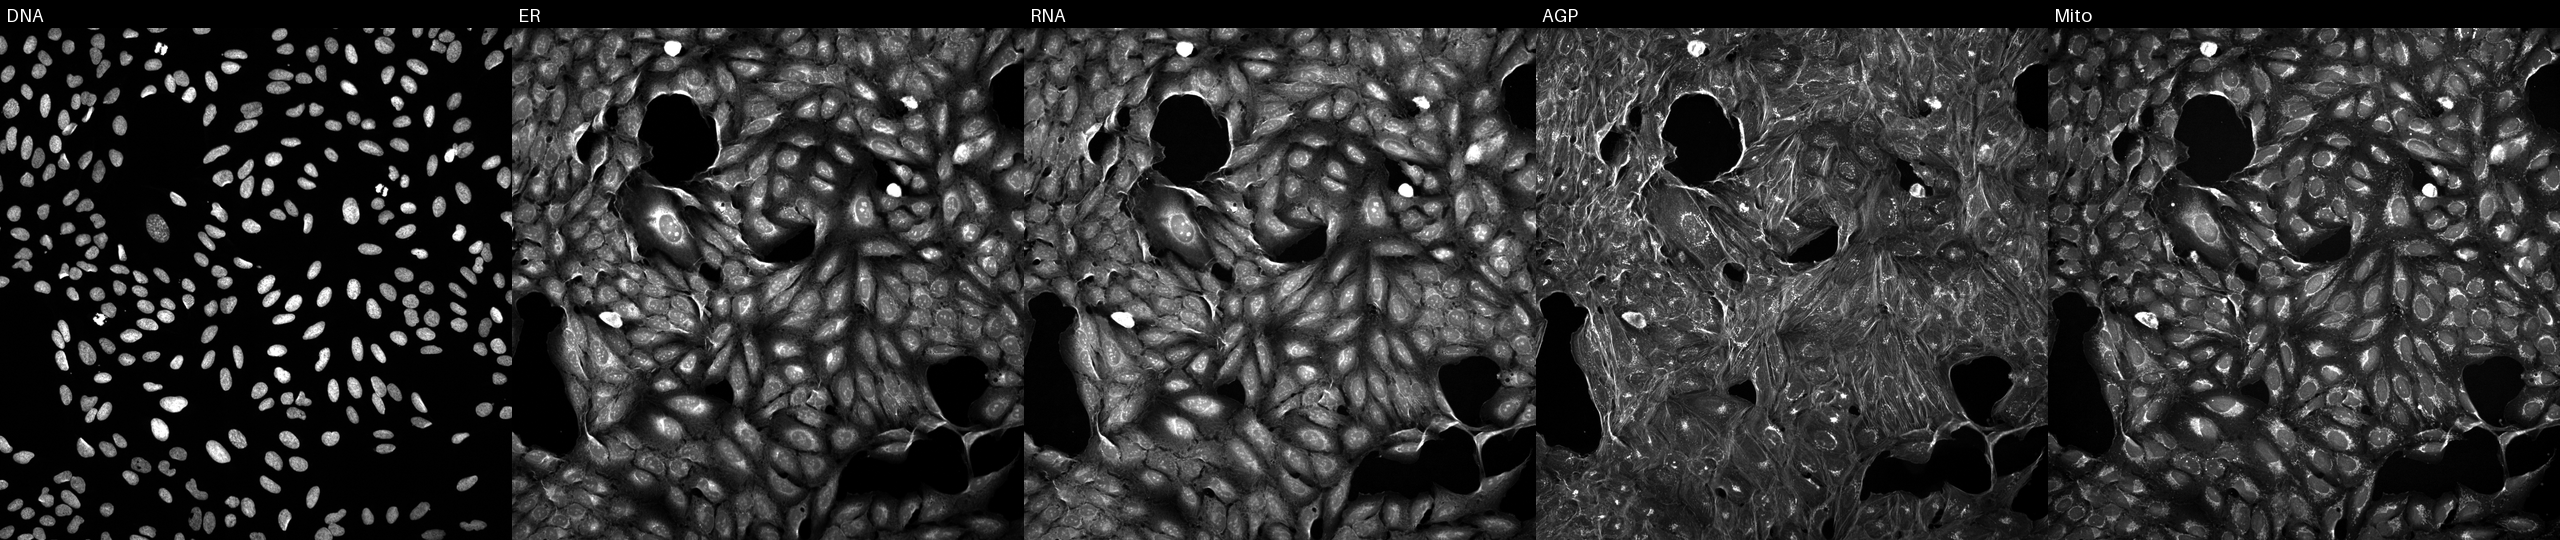
This image strip shows the five Cell Painting channels for a single field of U2OS cells treated with a small-molecule compound (InChIKey QHKYPYXTTXKZST-UHFFFAOYSA-N) [SMILES: Oc1ccc(-c2nc(-c3ccc(F)cc3)c(-c3ccncc3)[nH]2)cc1] (JUMP id JCP2022_073458). Panels show, left to right, DNA (nuclei); ER (endoplasmic reticulum); RNA (nucleoli and cytoplasmic RNA); AGP (actin cytoskeleton, Golgi, and plasma membrane); Mito (mitochondria).